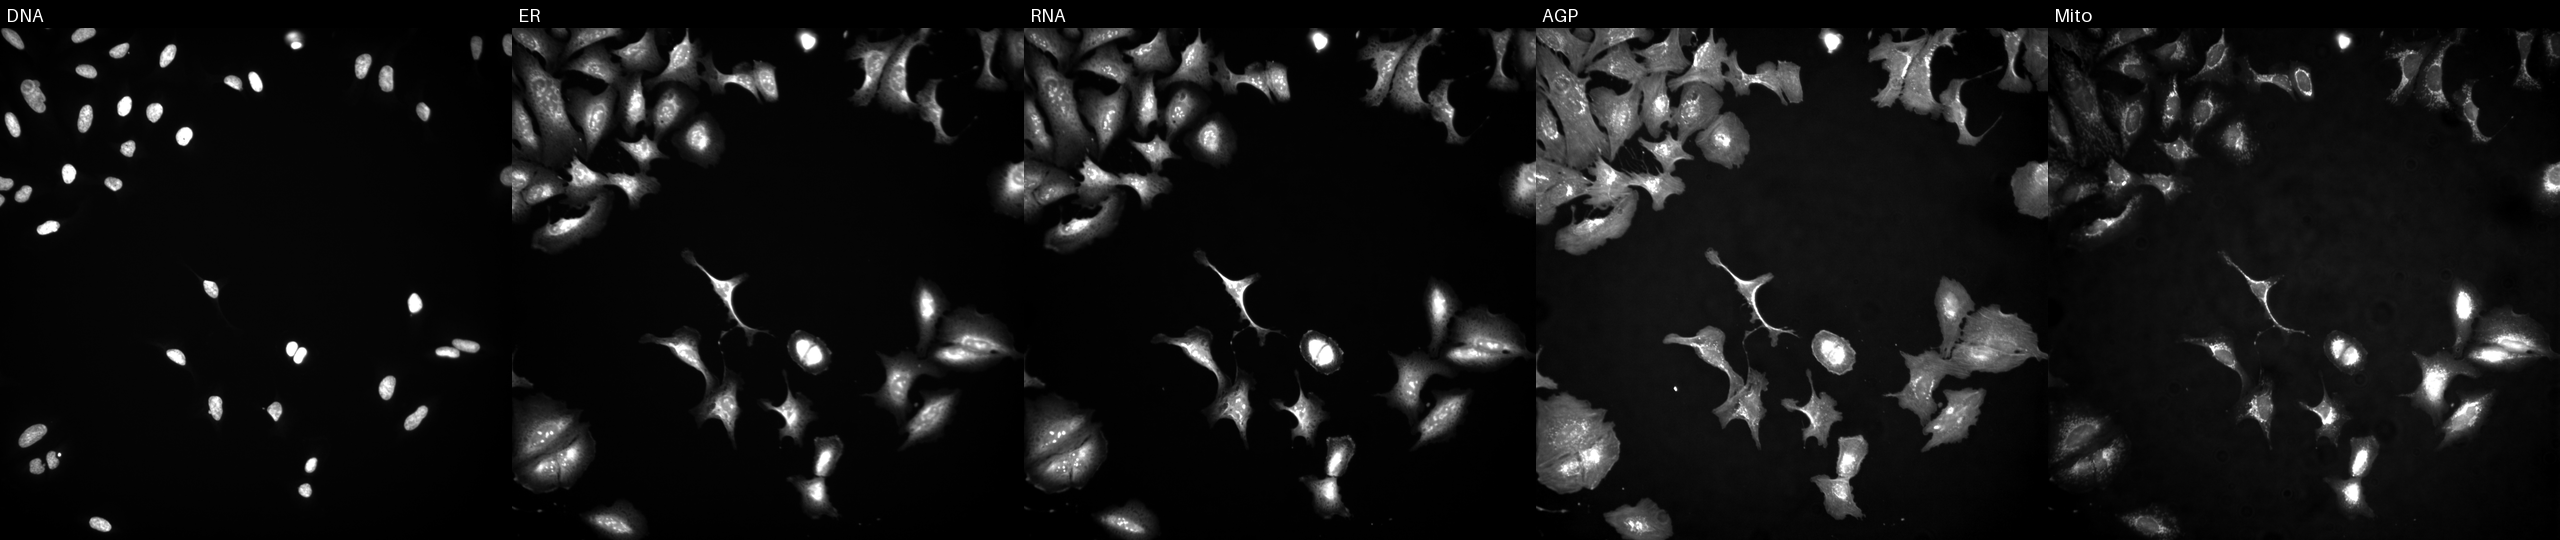
This image strip shows the five Cell Painting channels for a single field of U2OS cells overexpressing EMC3-AS1 via ORF transduction (JUMP id JCP2022_914334). Panels show, left to right, DNA (nuclei); ER (endoplasmic reticulum); RNA (nucleoli and cytoplasmic RNA); AGP (actin cytoskeleton, Golgi, and plasma membrane); Mito (mitochondria). Source 4, plate BR00123945, well K21.